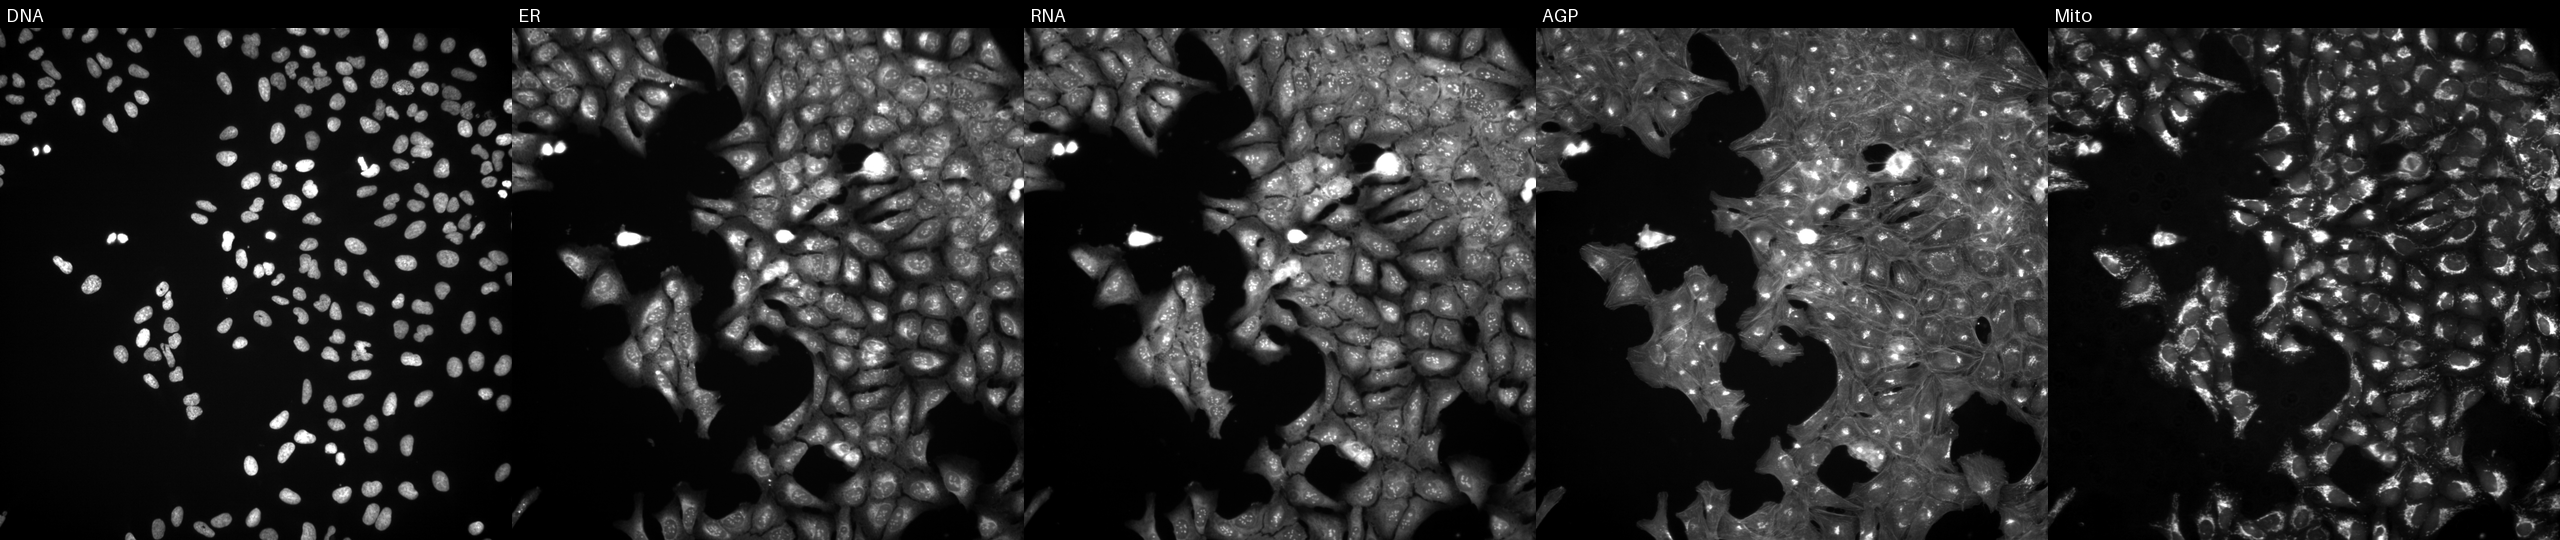
The five panels, left to right, show DNA, ER, RNA, AGP, and Mito. U2OS osteosarcoma cells treated with DMSO vehicle only (negative control). Cell Painting assay, JUMP-CP dataset. Source 3, plate JCPQC052, well O11.